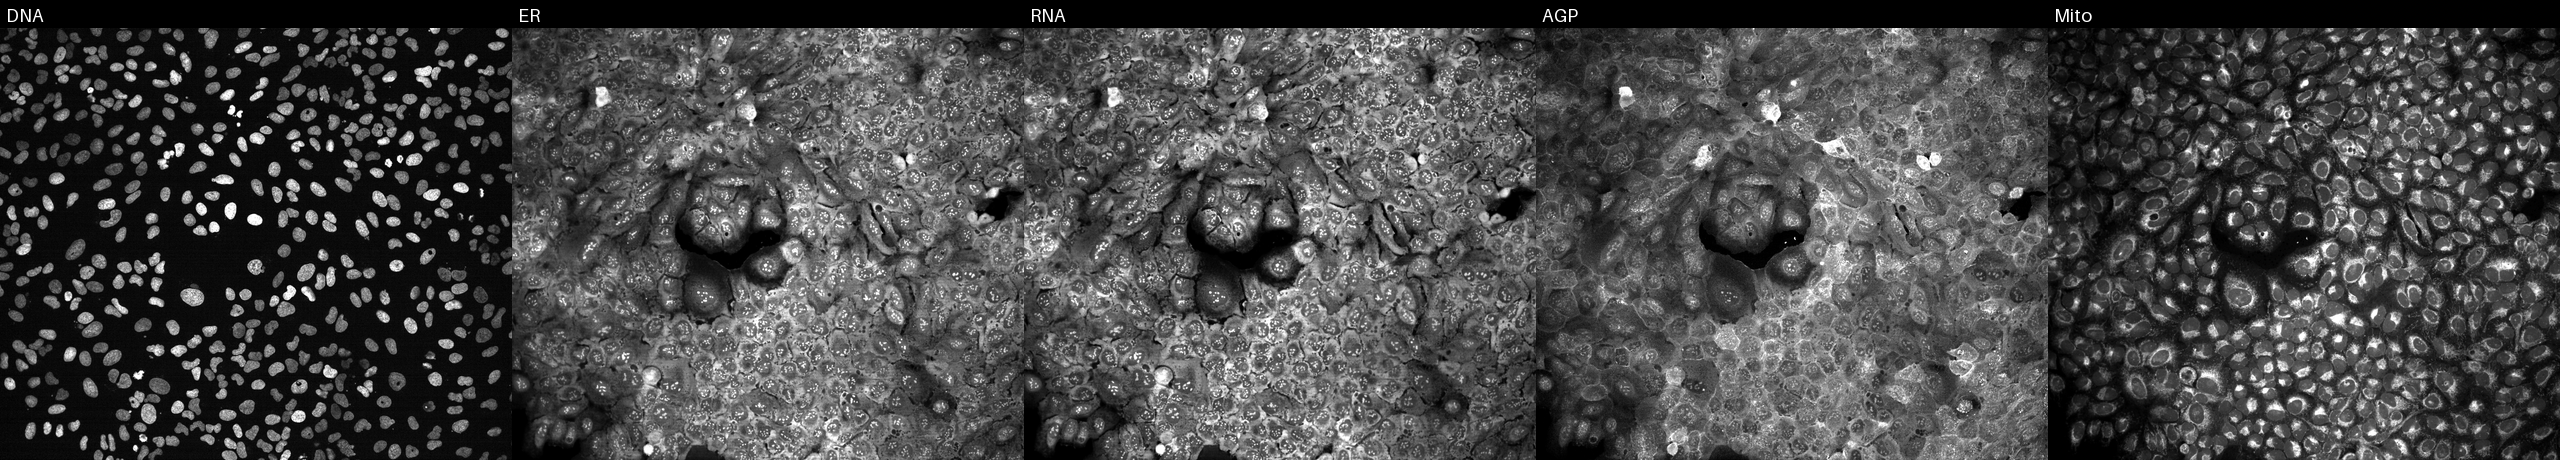
High-content fluorescence microscopy (Cell Painting). Cell line: U2OS. Perturbation: with GDNF knocked out by CRISPR. Channels (left→right): Hoechst 33342, concanavalin A, SYTO 14, phalloidin and WGA, MitoTracker.